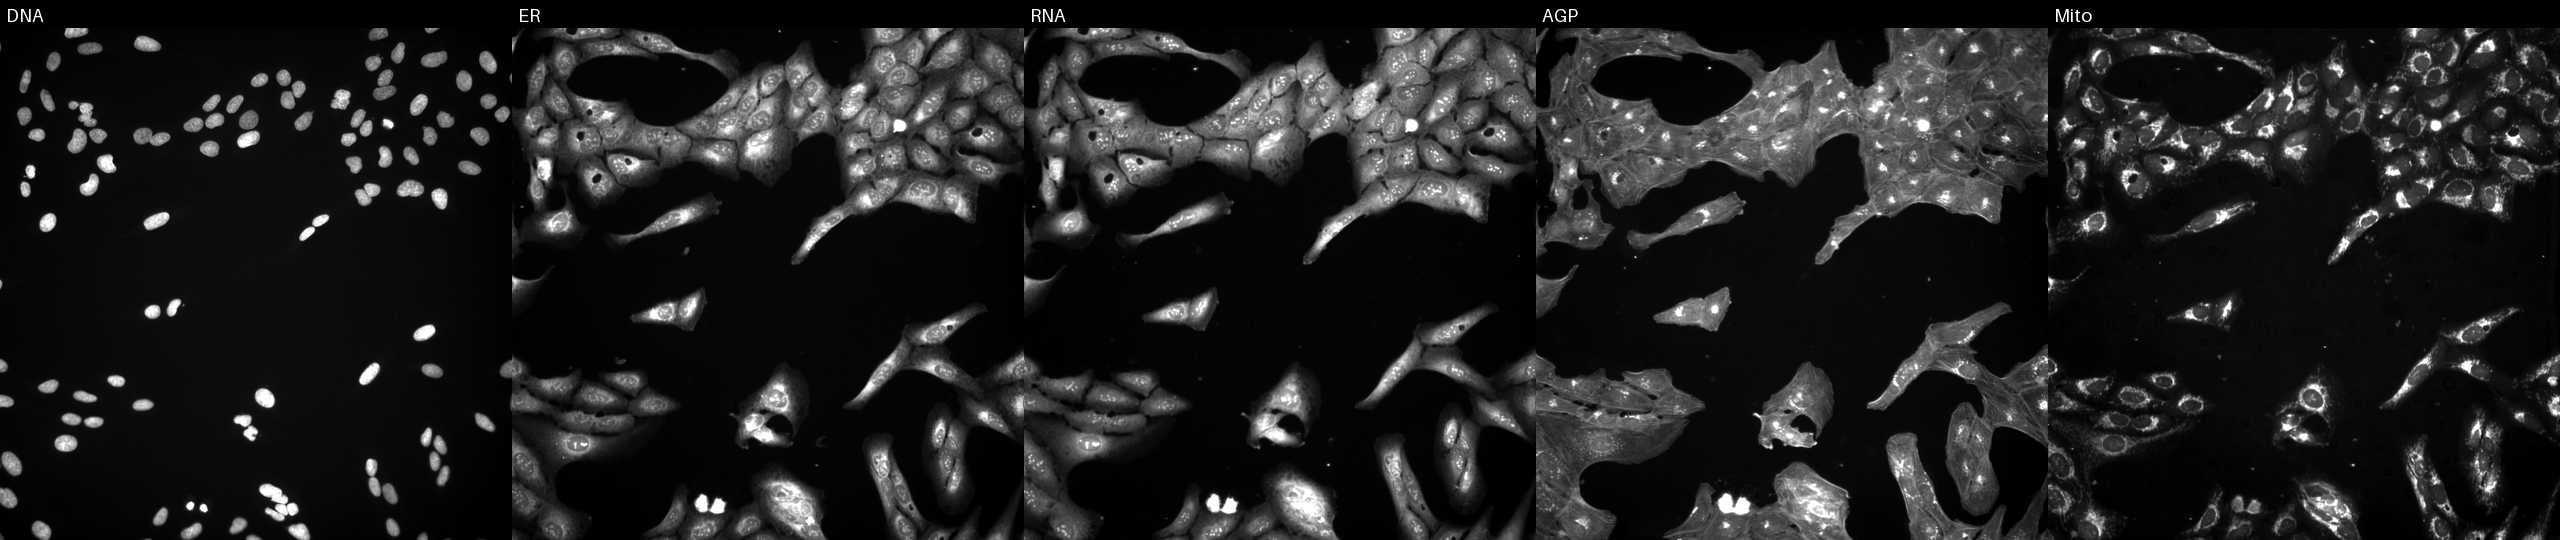
High-content fluorescence microscopy (Cell Painting). Cell line: U2OS. Perturbation: treated with a small-molecule compound (InChIKey HUXYBQXJVXOMKX-UHFFFAOYSA-N) (JUMP id JCP2022_032771). The five panels, left to right, show DNA, ER, RNA, AGP, and Mito. Source 3, plate JCPQC052, well D16.